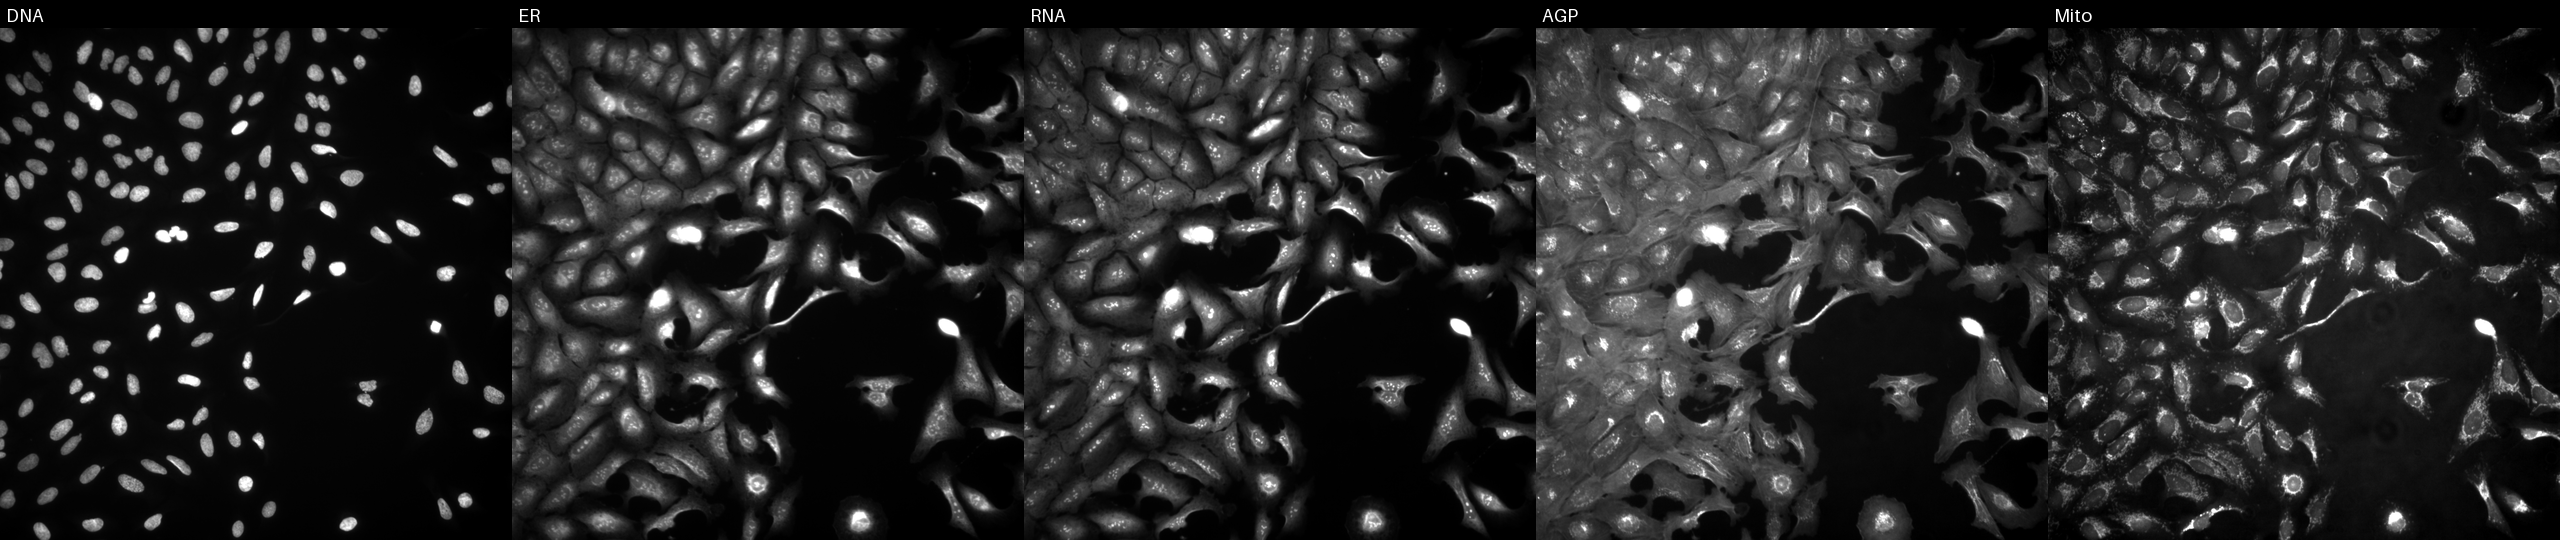
JUMP Cell Painting — ORF plate. U2OS cells overexpressing GNA12 via ORF transduction (JUMP id JCP2022_910113). Channels (left→right): Hoechst 33342, concanavalin A, SYTO 14, phalloidin and WGA, MitoTracker. Source 4, plate BR00123509, well H01.